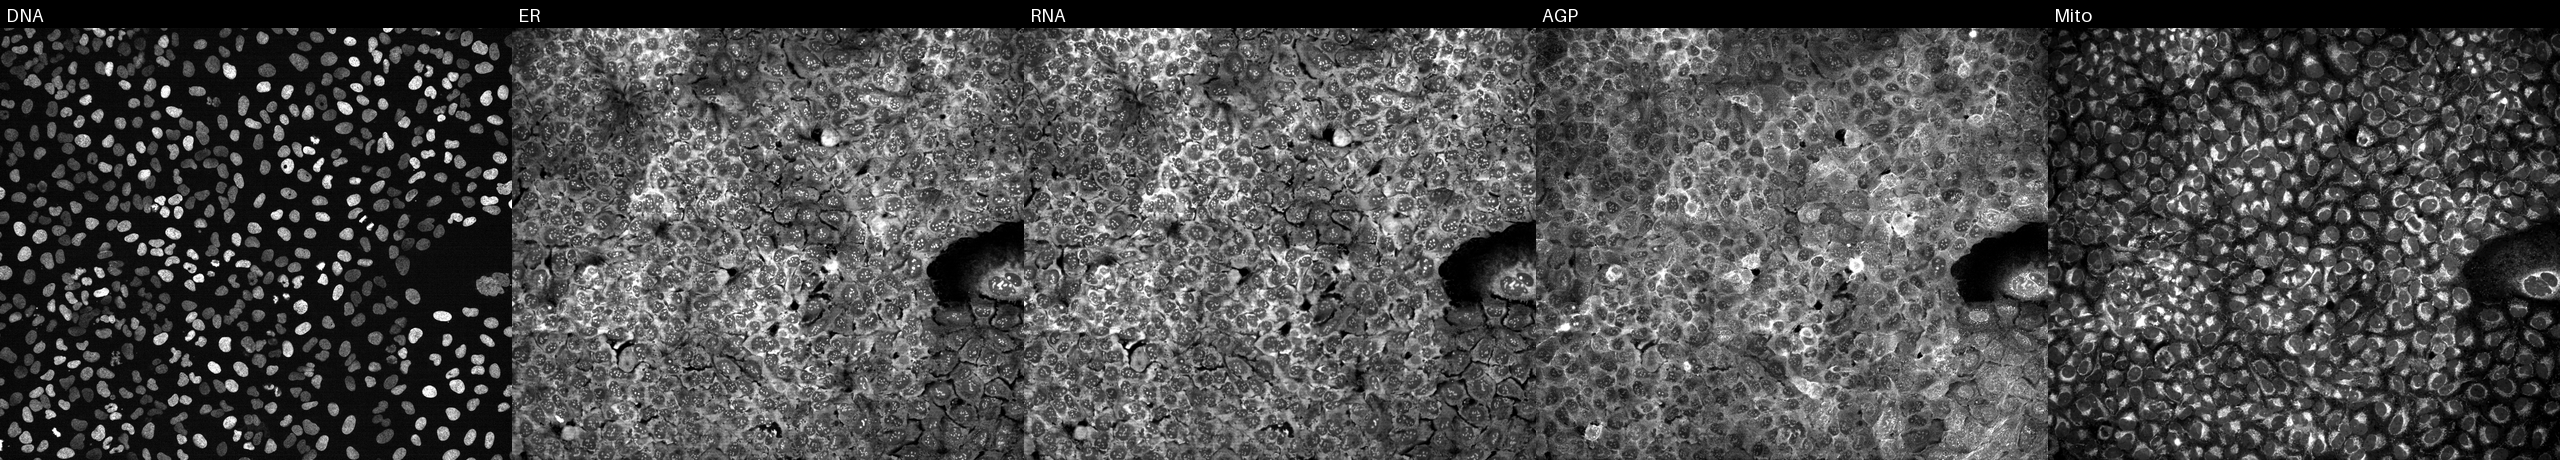
U2OS cells, Cell Painting assay, exposed to the positive-control compound quinidine. From left to right: Hoechst 33342, concanavalin A, SYTO 14, phalloidin and WGA, MitoTracker. Each panel is percentile-stretched 16-bit fluorescence.